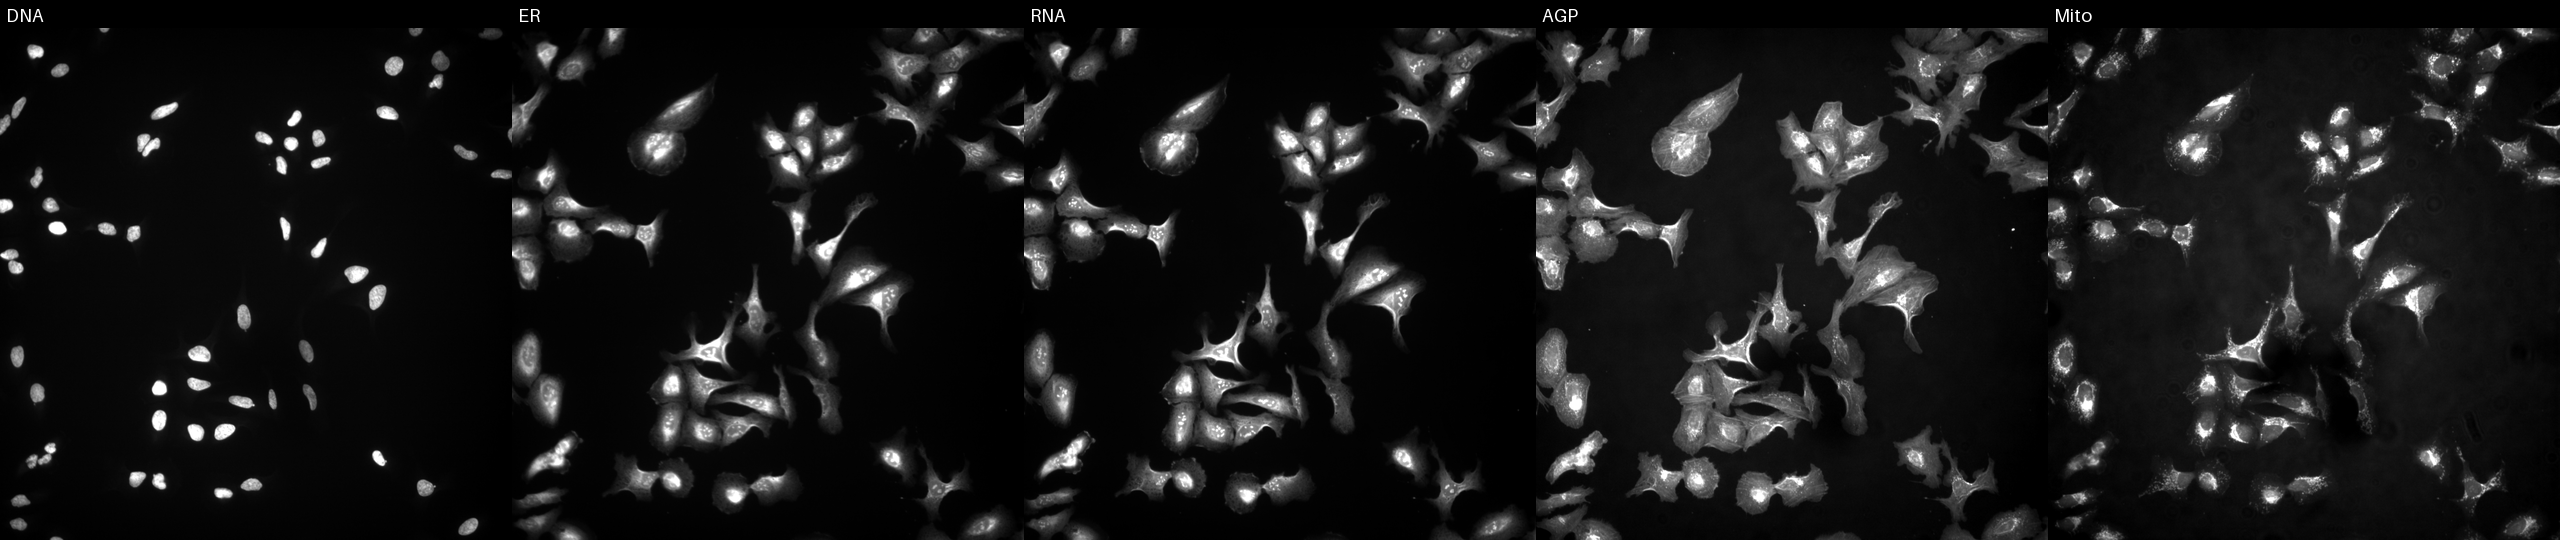
Channels (left→right): DNA (nuclei); ER (endoplasmic reticulum); RNA (nucleoli and cytoplasmic RNA); AGP (actin cytoskeleton, Golgi, and plasma membrane); Mito (mitochondria). U2OS osteosarcoma cells overexpressing KLHL36 via ORF transduction. Cell Painting assay, JUMP-CP dataset.